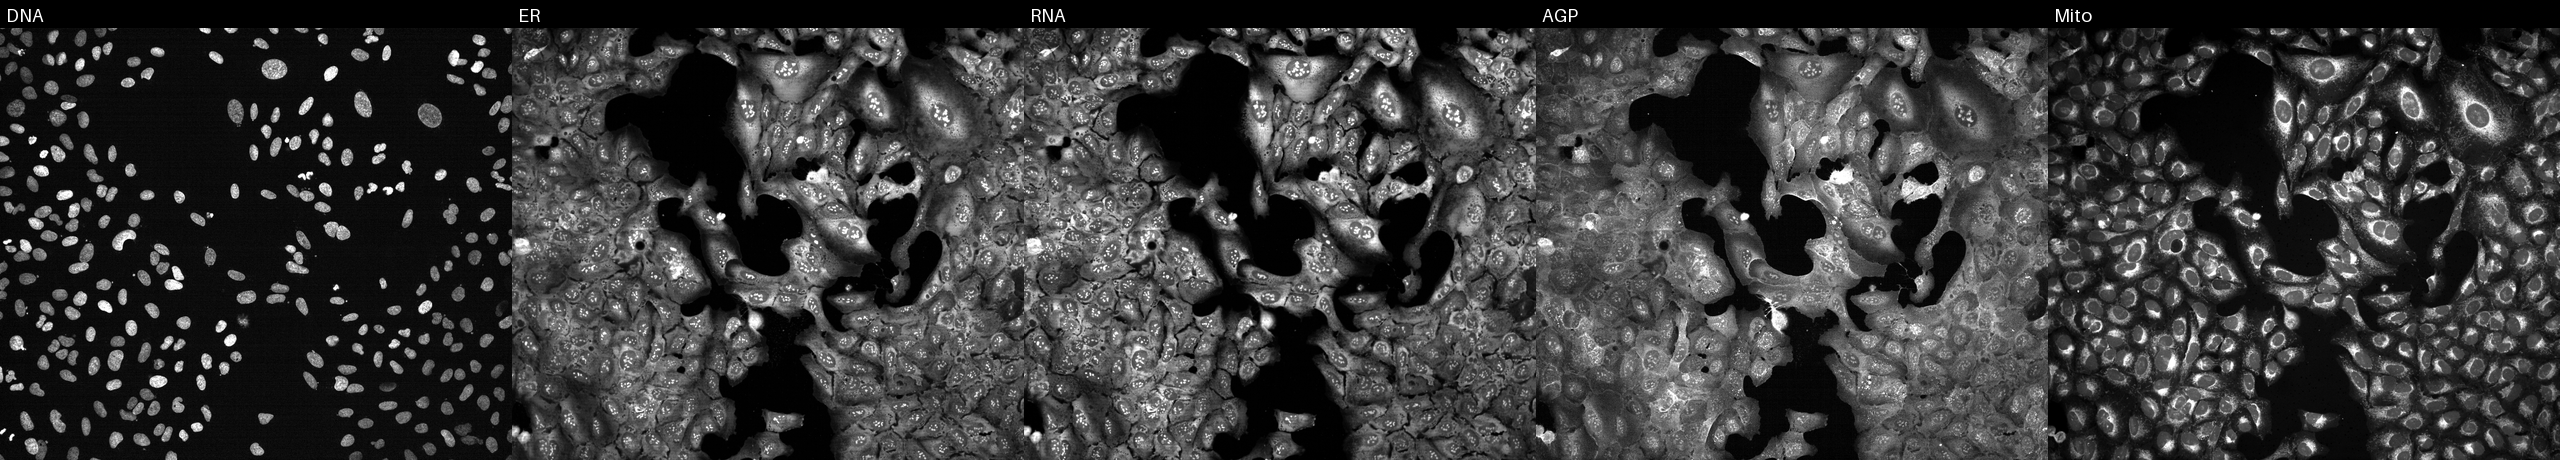
U2OS cells, Cell Painting assay, CRISPR-edited to disrupt PMP2 (JUMP id JCP2022_805297). Channels (left→right): DNA (nuclei); ER (endoplasmic reticulum); RNA (nucleoli and cytoplasmic RNA); AGP (actin cytoskeleton, Golgi, and plasma membrane); Mito (mitochondria). Each panel is percentile-stretched 16-bit fluorescence.